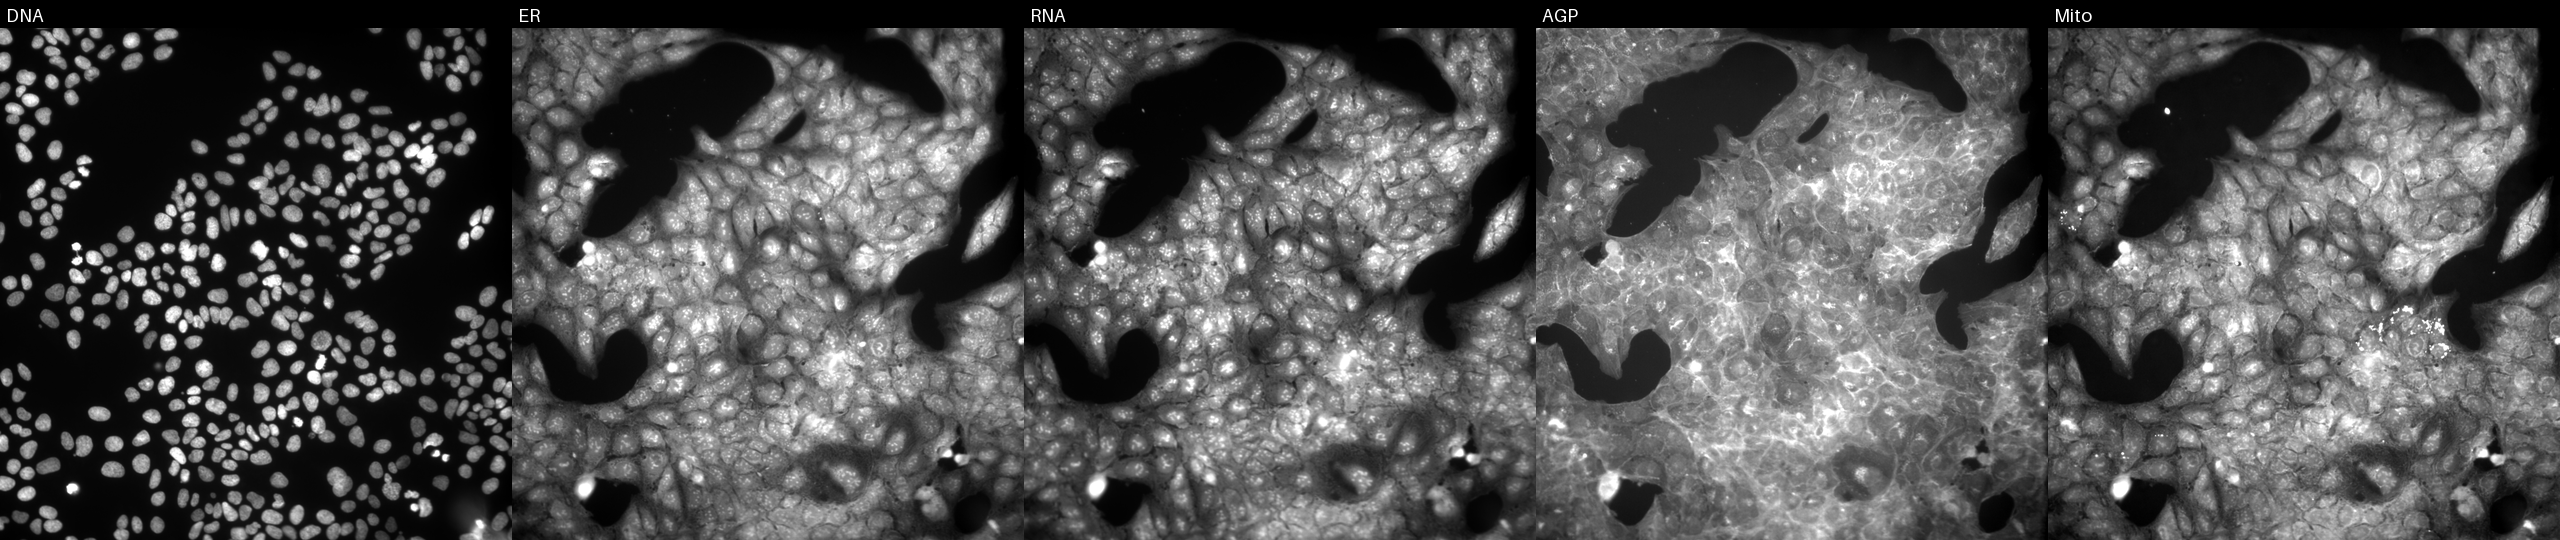
This image strip shows the five Cell Painting channels for a single field of U2OS cells treated with a small-molecule compound (InChIKey IBCXZJCWDGCXQT-UHFFFAOYSA-N). From left to right: Hoechst 33342, concanavalin A, SYTO 14, phalloidin and WGA, MitoTracker.